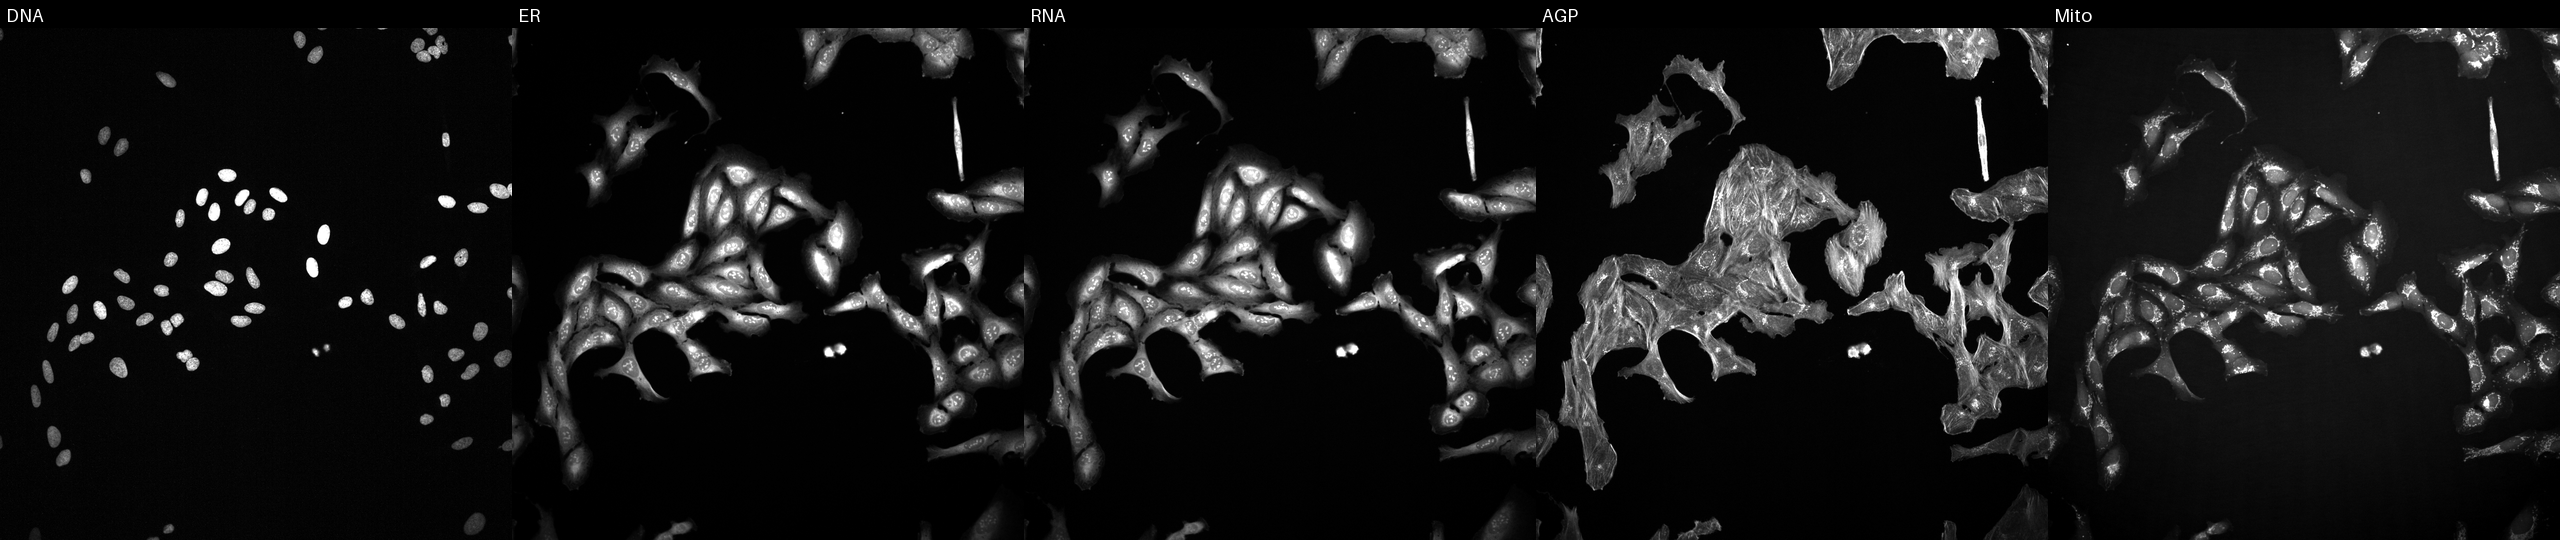
Channels (left→right): DNA, ER, RNA, AGP, and Mito. U2OS osteosarcoma cells exposed to a small-molecule compound (InChIKey PWKSKIMOESPYIA-UHFFFAOYSA-N) [SMILES: CC(=O)NC(CS)C(=O)O]. Cell Painting assay, JUMP-CP dataset.